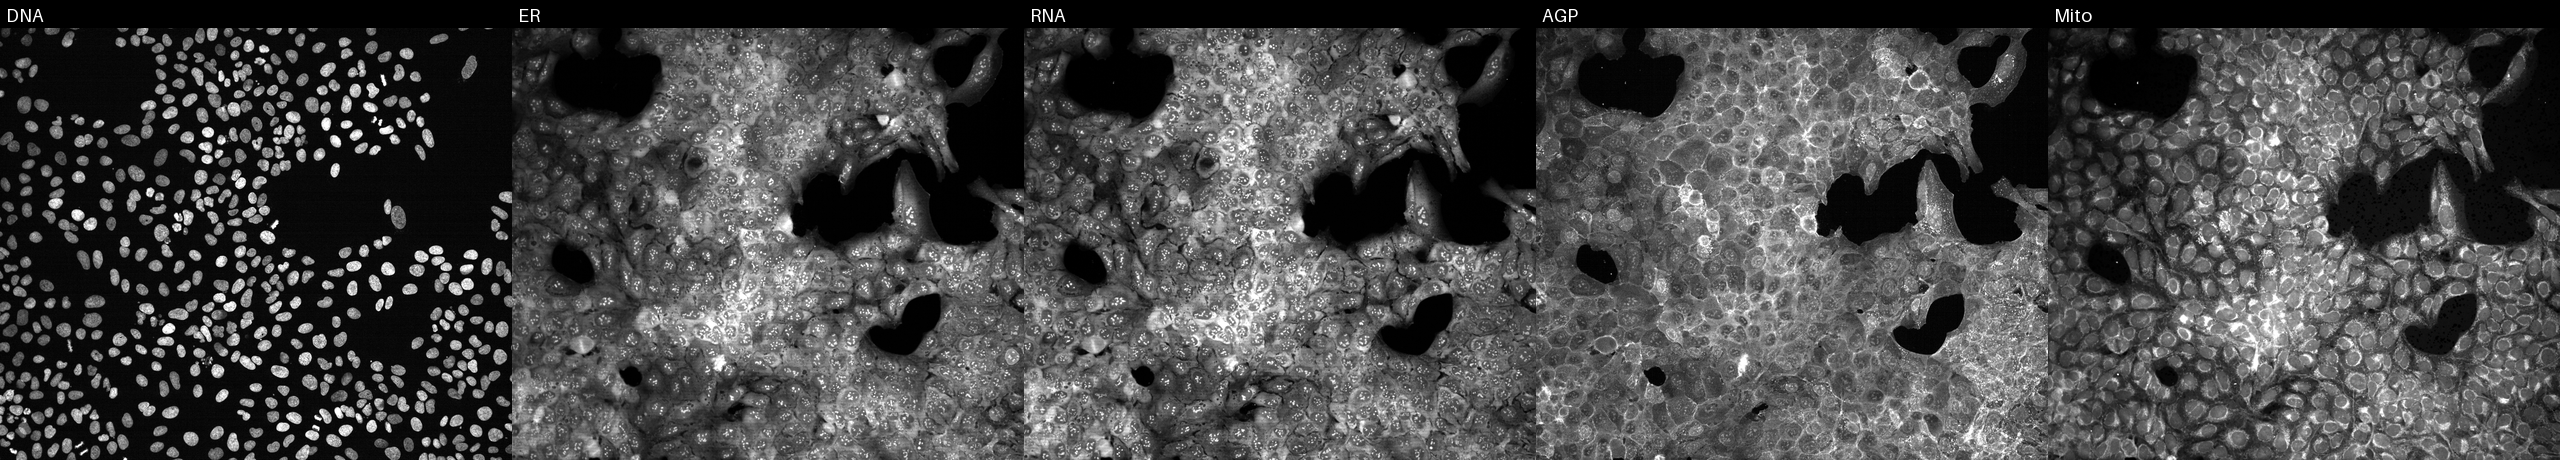
U2OS cells, Cell Painting assay, treated with LY2109761 (positive-control compound) (JUMP id JCP2022_035095). The five panels, left to right, show DNA, ER, RNA, AGP, and Mito. Each panel is percentile-stretched 16-bit fluorescence. Source 13, plate CP-CC9-R5-01, well B24.